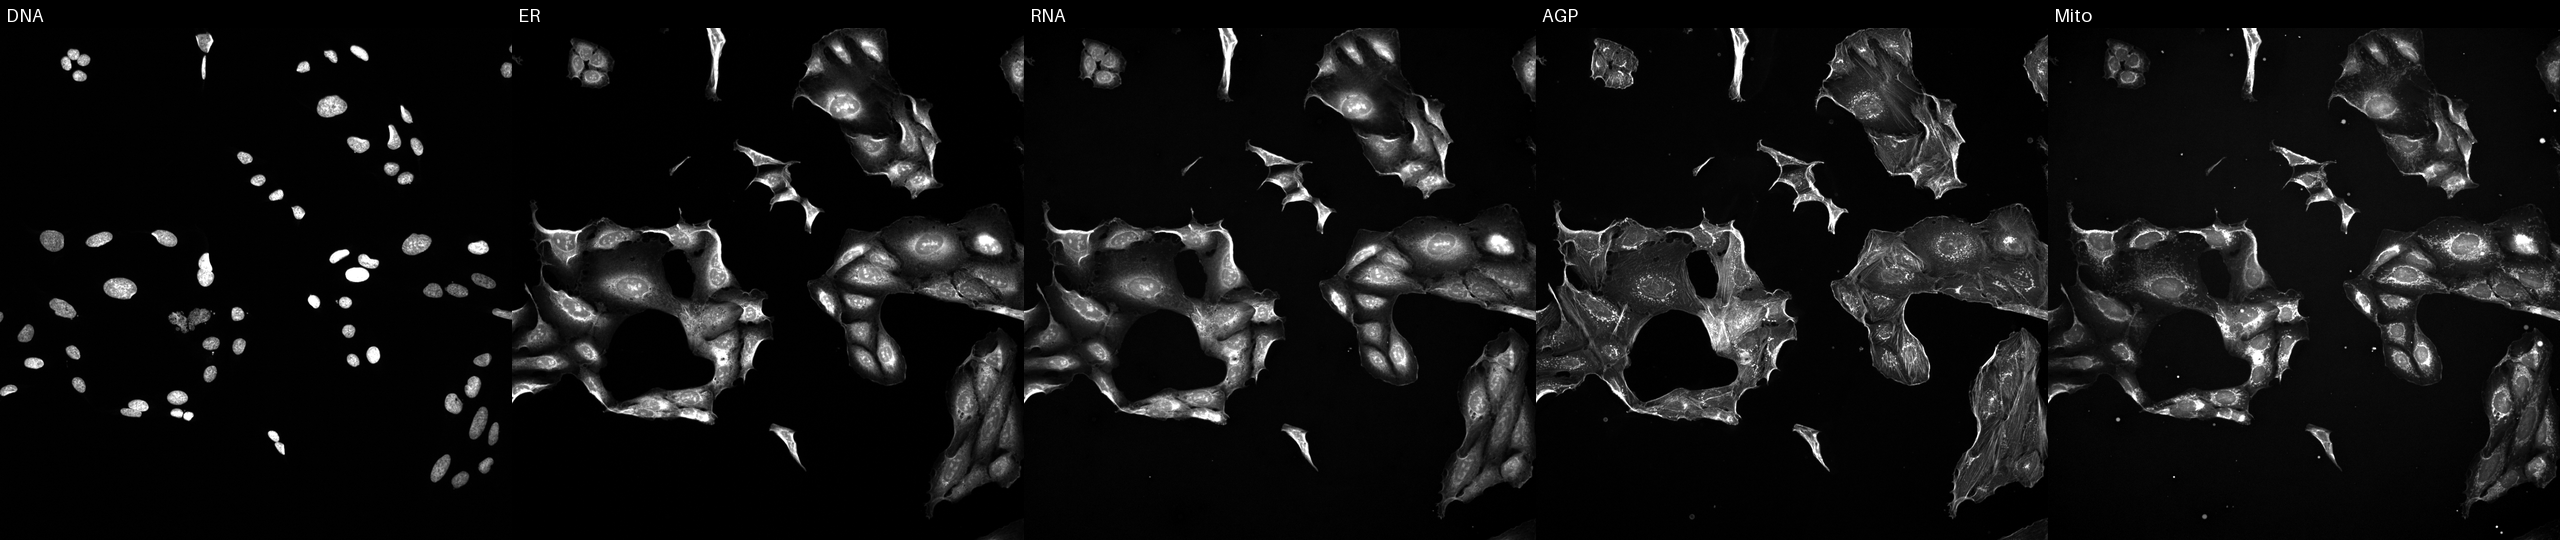
U2OS cells, Cell Painting assay, treated with a small-molecule compound (InChIKey RQVGFDBMONQTBC-UHFFFAOYSA-N). The five panels, left to right, show Hoechst 33342, concanavalin A, SYTO 14, phalloidin and WGA, MitoTracker. Each panel is percentile-stretched 16-bit fluorescence. Source 5, plate ACPJUM051, well B08.